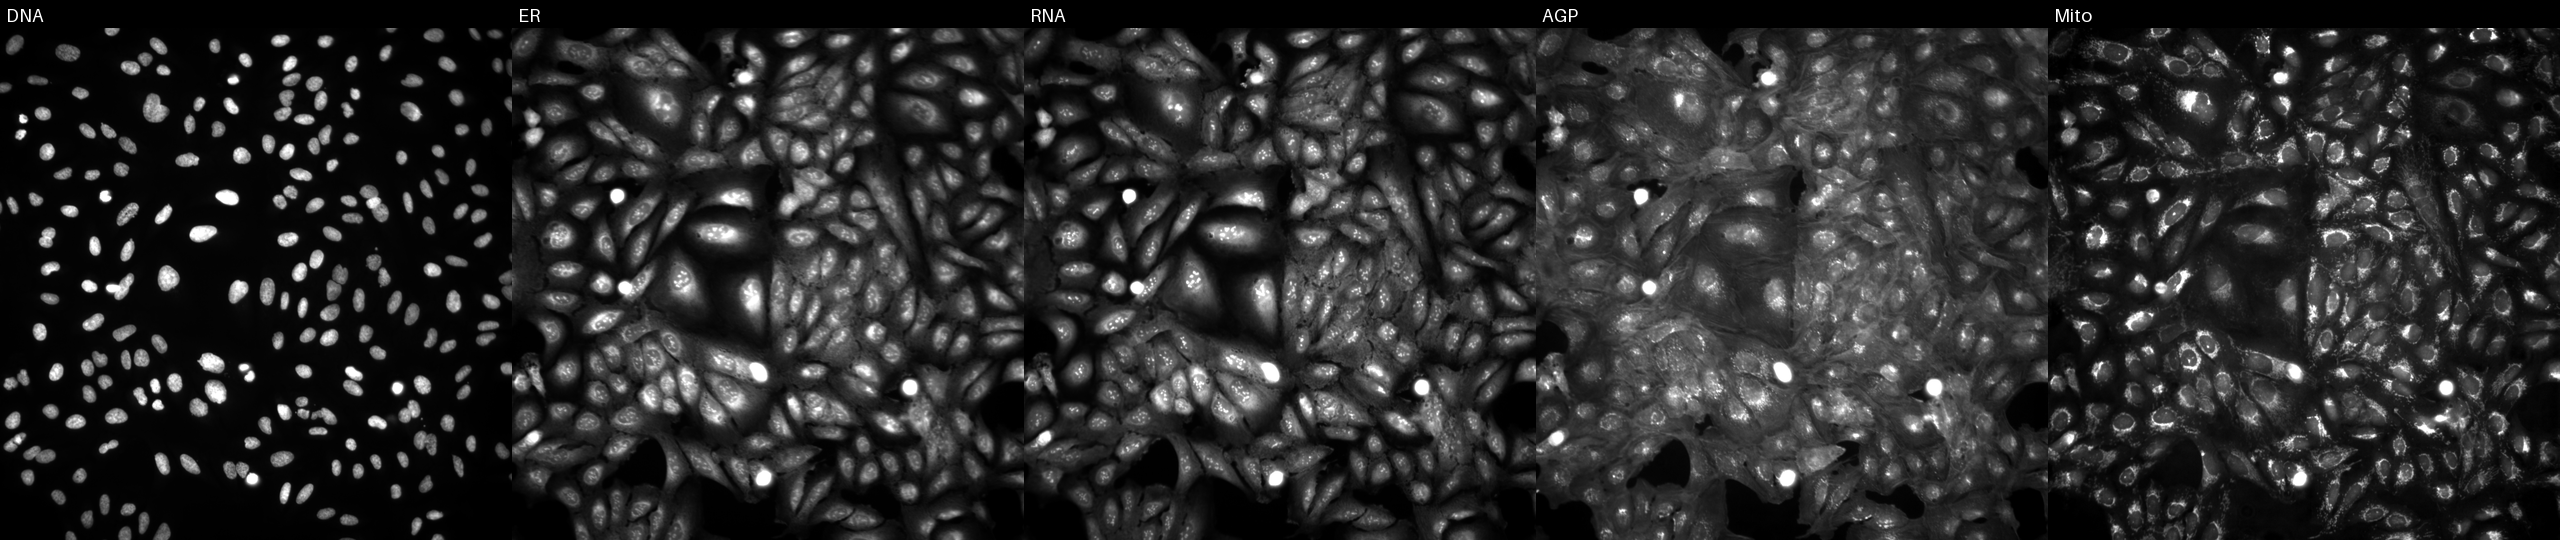
Five-channel Cell Painting image of U2OS cells untreated (empty-well control) (JUMP id JCP2022_999999). The five panels, left to right, show DNA, ER, RNA, AGP, and Mito.